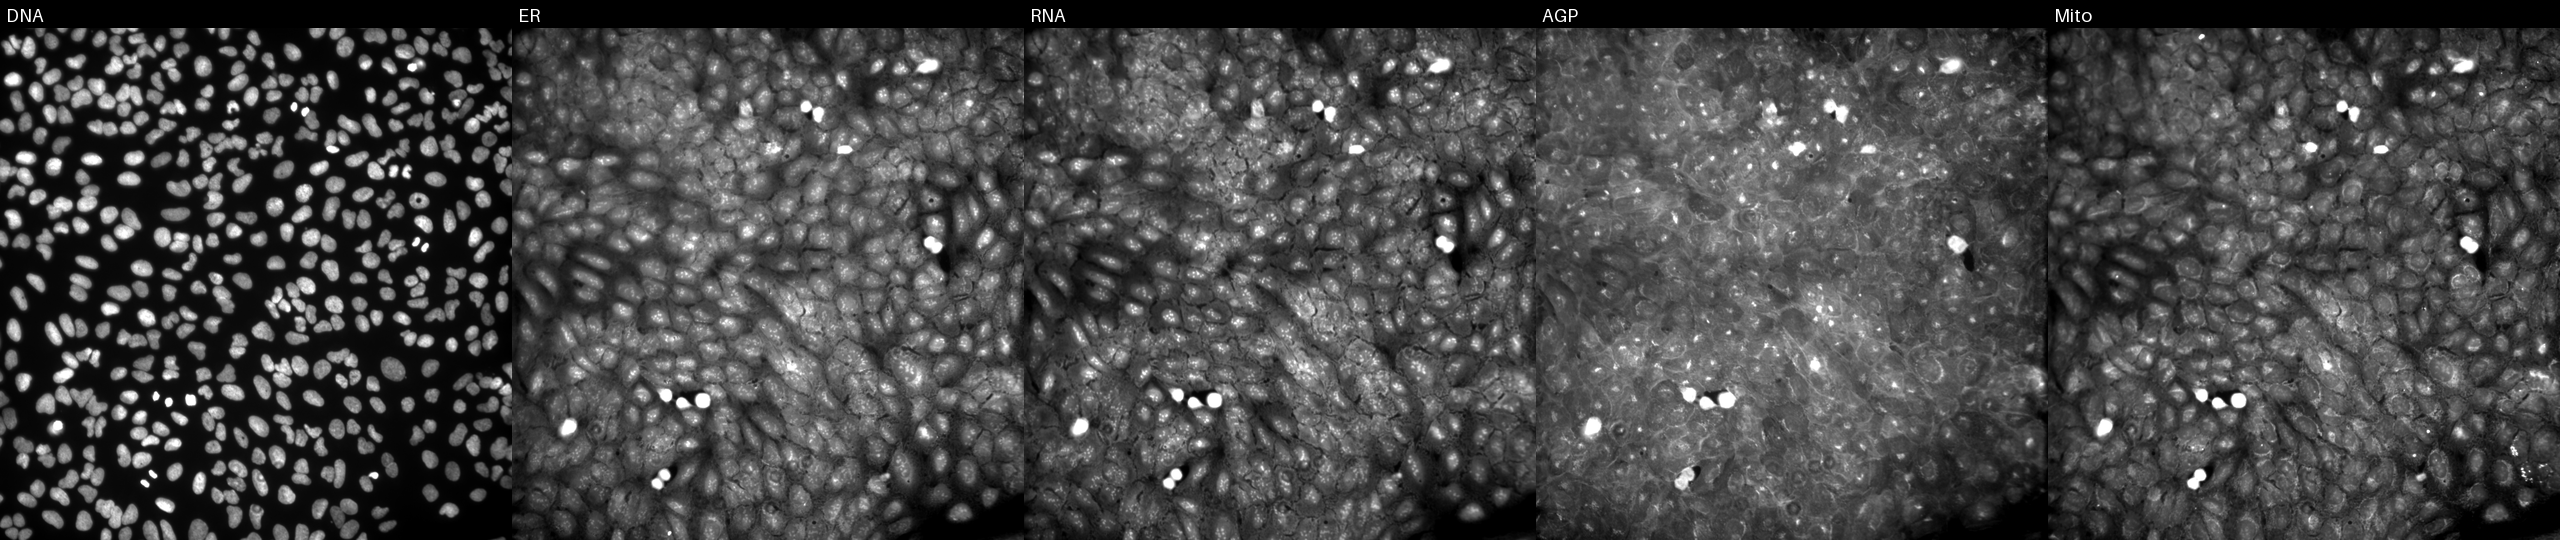
JUMP Cell Painting — COMPOUND plate. U2OS cells exposed to a small-molecule compound [SMILES: CC(=O)CC1(O)C(=O)N(Cc2ccccc2)c2ccccc21] (JUMP id JCP2022_071219). From left to right: DNA, ER, RNA, AGP, and Mito. Source 9, plate GR00003382, well O39.